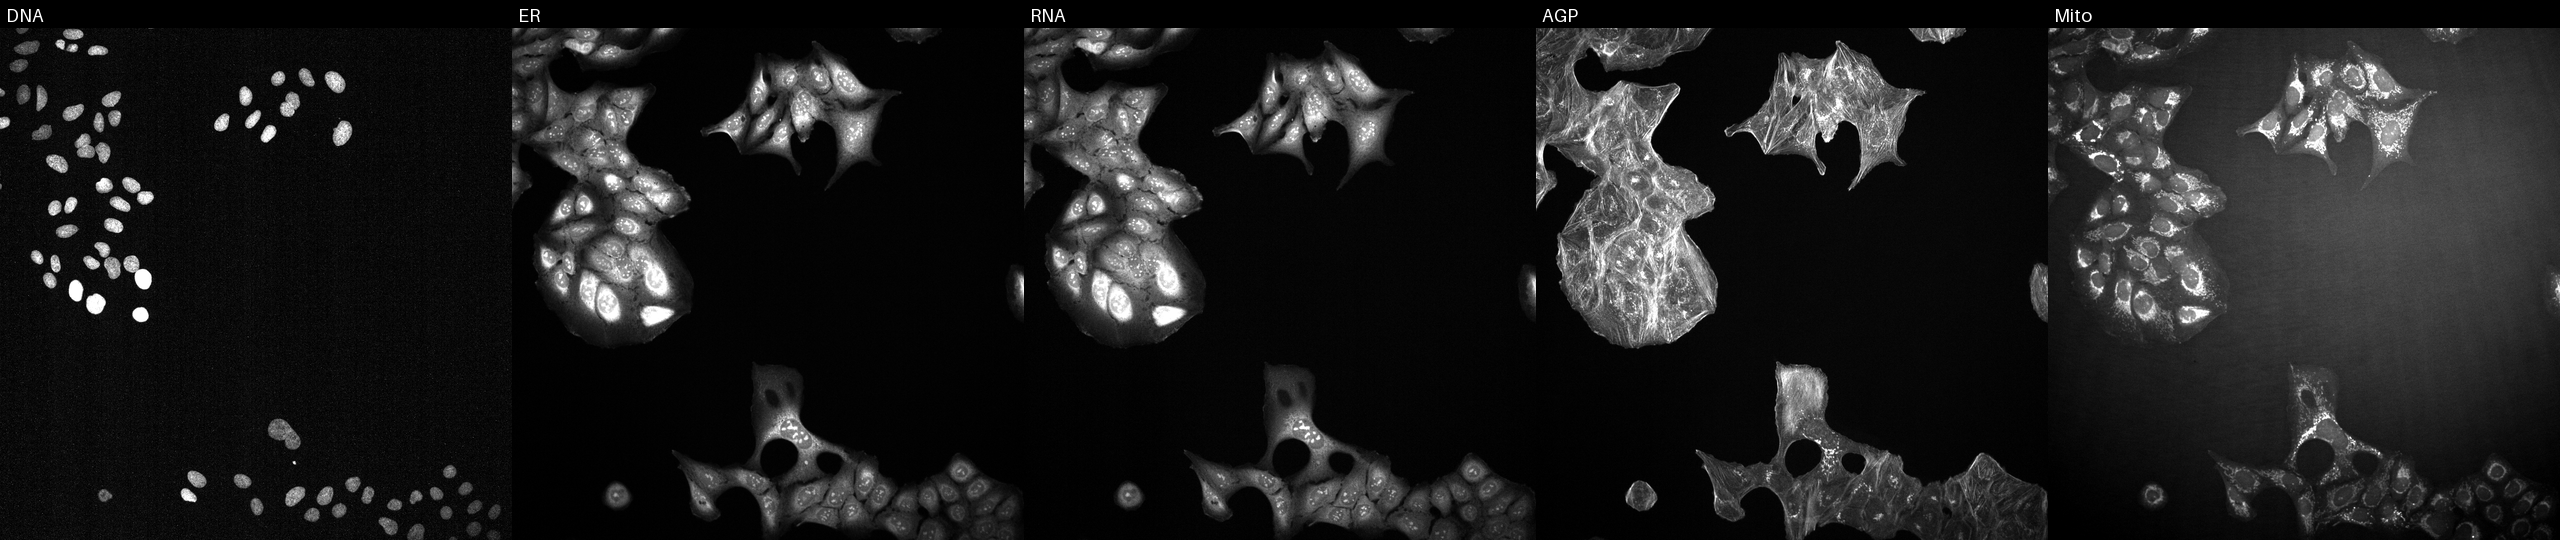
This image strip shows the five Cell Painting channels for a single field of U2OS cells perturbed with a small-molecule compound (InChIKey XEYBRNLFEZDVAW-UHFFFAOYSA-N). Channels (left→right): Hoechst 33342, concanavalin A, SYTO 14, phalloidin and WGA, MitoTracker. Source 2, plate 1053599503, well A14.